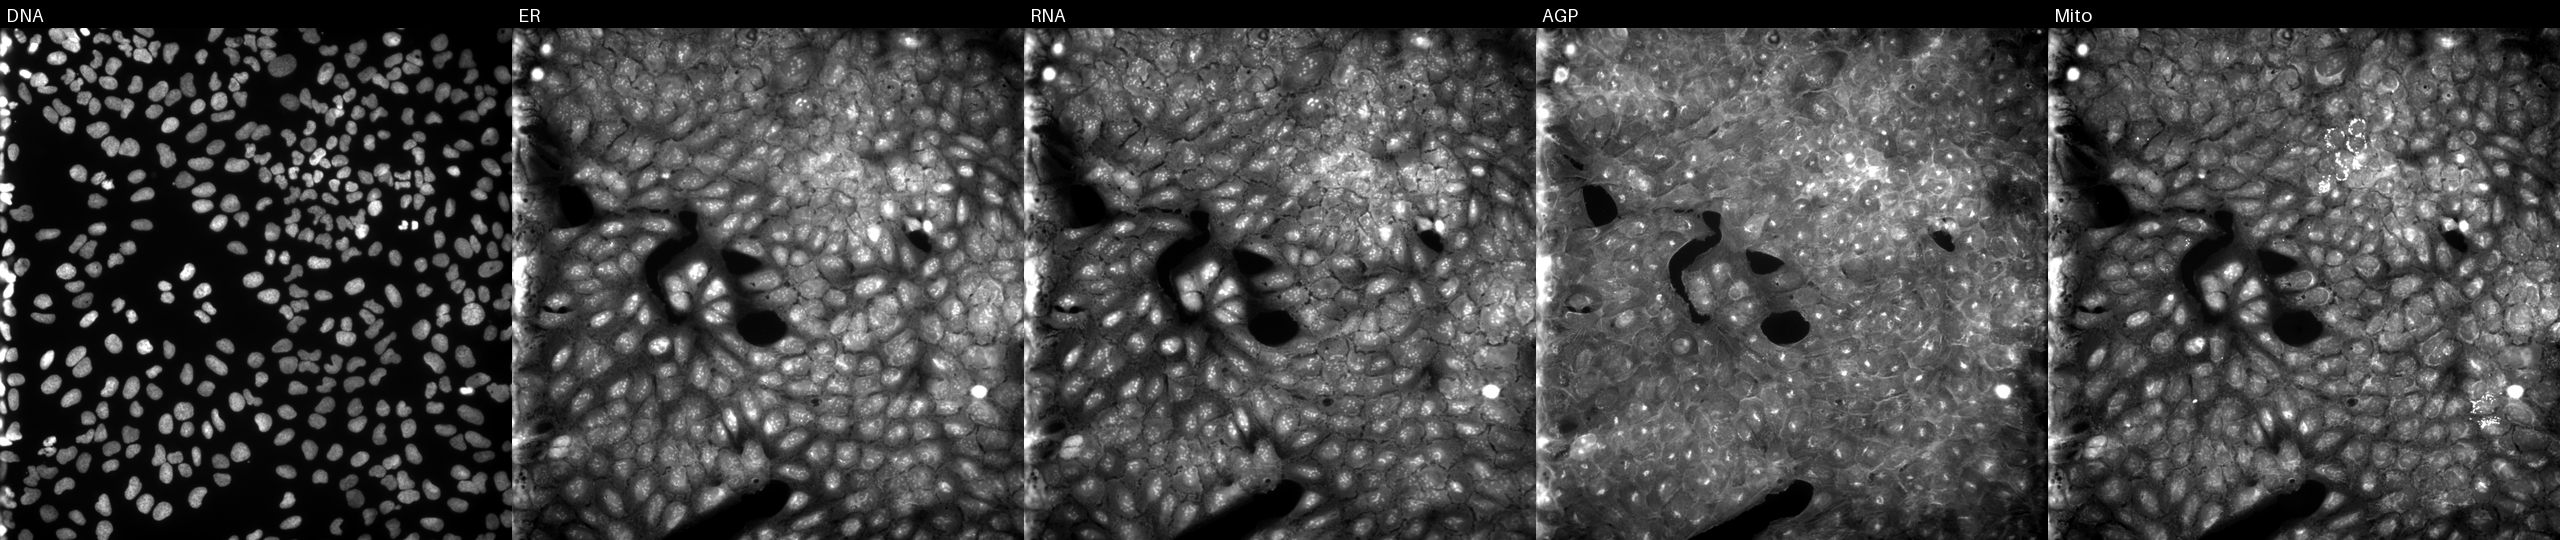
The five panels, left to right, show Hoechst 33342, concanavalin A, SYTO 14, phalloidin and WGA, MitoTracker. U2OS osteosarcoma cells exposed to a small-molecule compound (InChIKey WTGVPDIDMMMCKK-UHFFFAOYSA-N) (JUMP id JCP2022_101041). Cell Painting assay, JUMP-CP dataset.